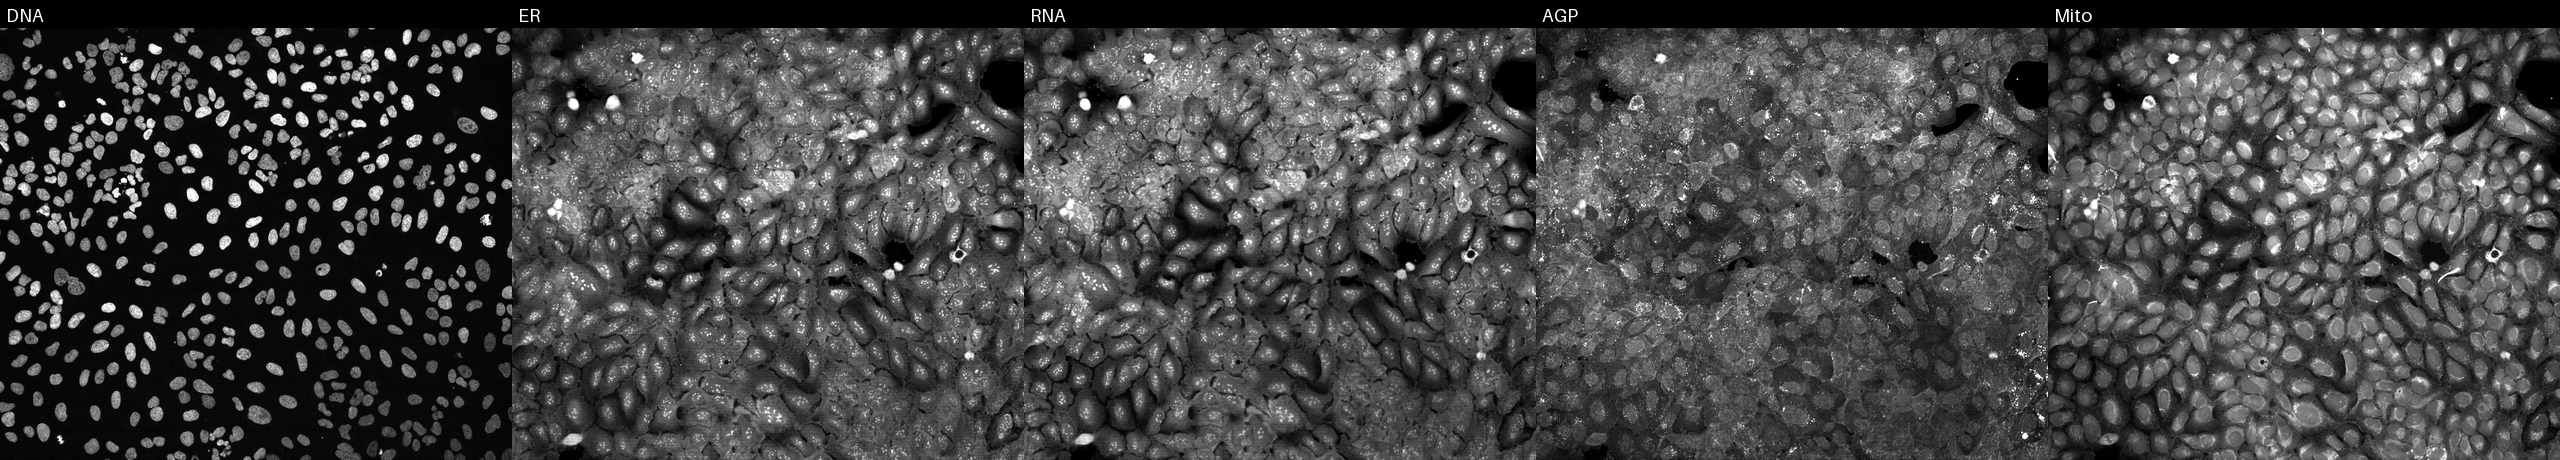
High-content fluorescence microscopy (Cell Painting). Cell line: U2OS. Perturbation: with NUBP2 knocked out by CRISPR (JUMP id JCP2022_804739). The five panels, left to right, show Hoechst 33342, concanavalin A, SYTO 14, phalloidin and WGA, MitoTracker.